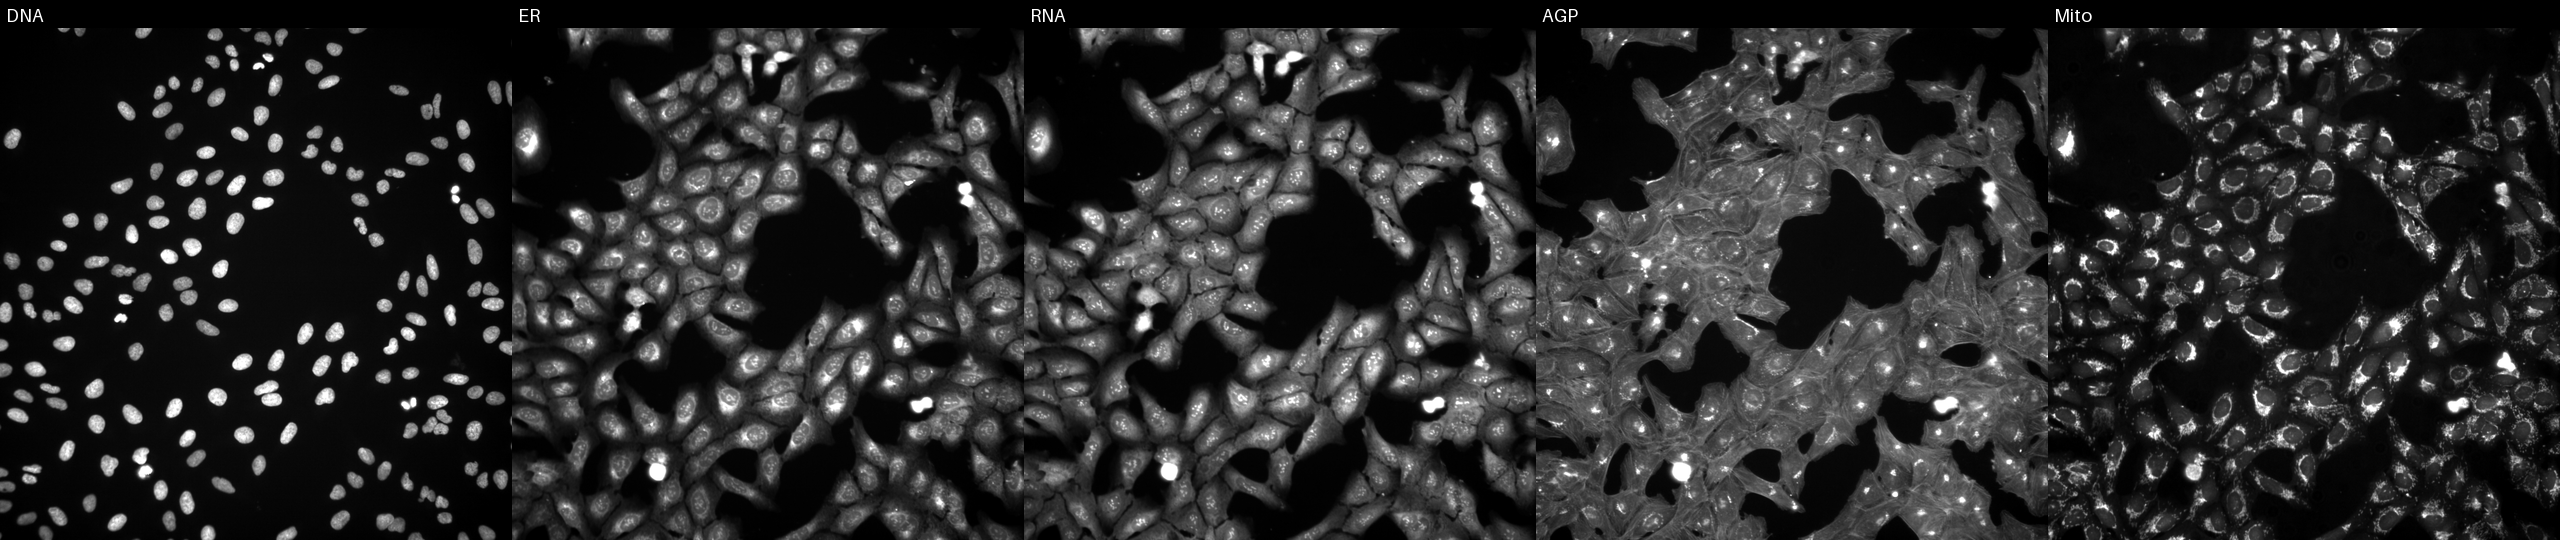
High-content fluorescence microscopy (Cell Painting). Cell line: U2OS. Perturbation: exposed to a small-molecule compound (InChIKey UFJGFNHRMPMALC-UHFFFAOYSA-N) [SMILES: CCOC(=O)c1c2c3c(cccc3[nH]c1=O)C(=O)c1ccccc1-2]. Channels (left→right): Hoechst 33342, concanavalin A, SYTO 14, phalloidin and WGA, MitoTracker. Source 3, plate JCPQC052, well I19.